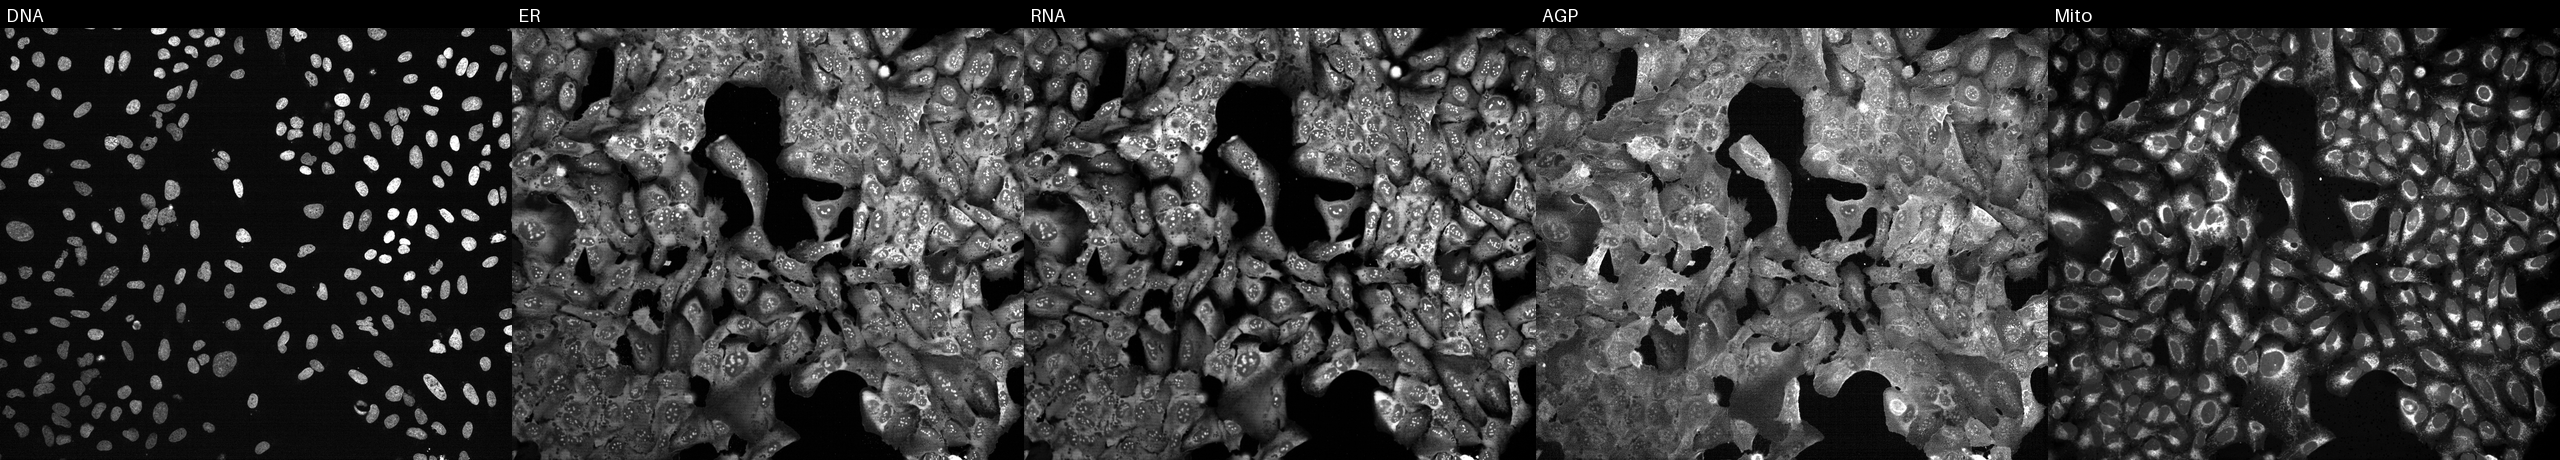
This image strip shows the five Cell Painting channels for a single field of U2OS cells with CDC5L knocked out by CRISPR. From left to right: DNA, ER, RNA, AGP, and Mito.